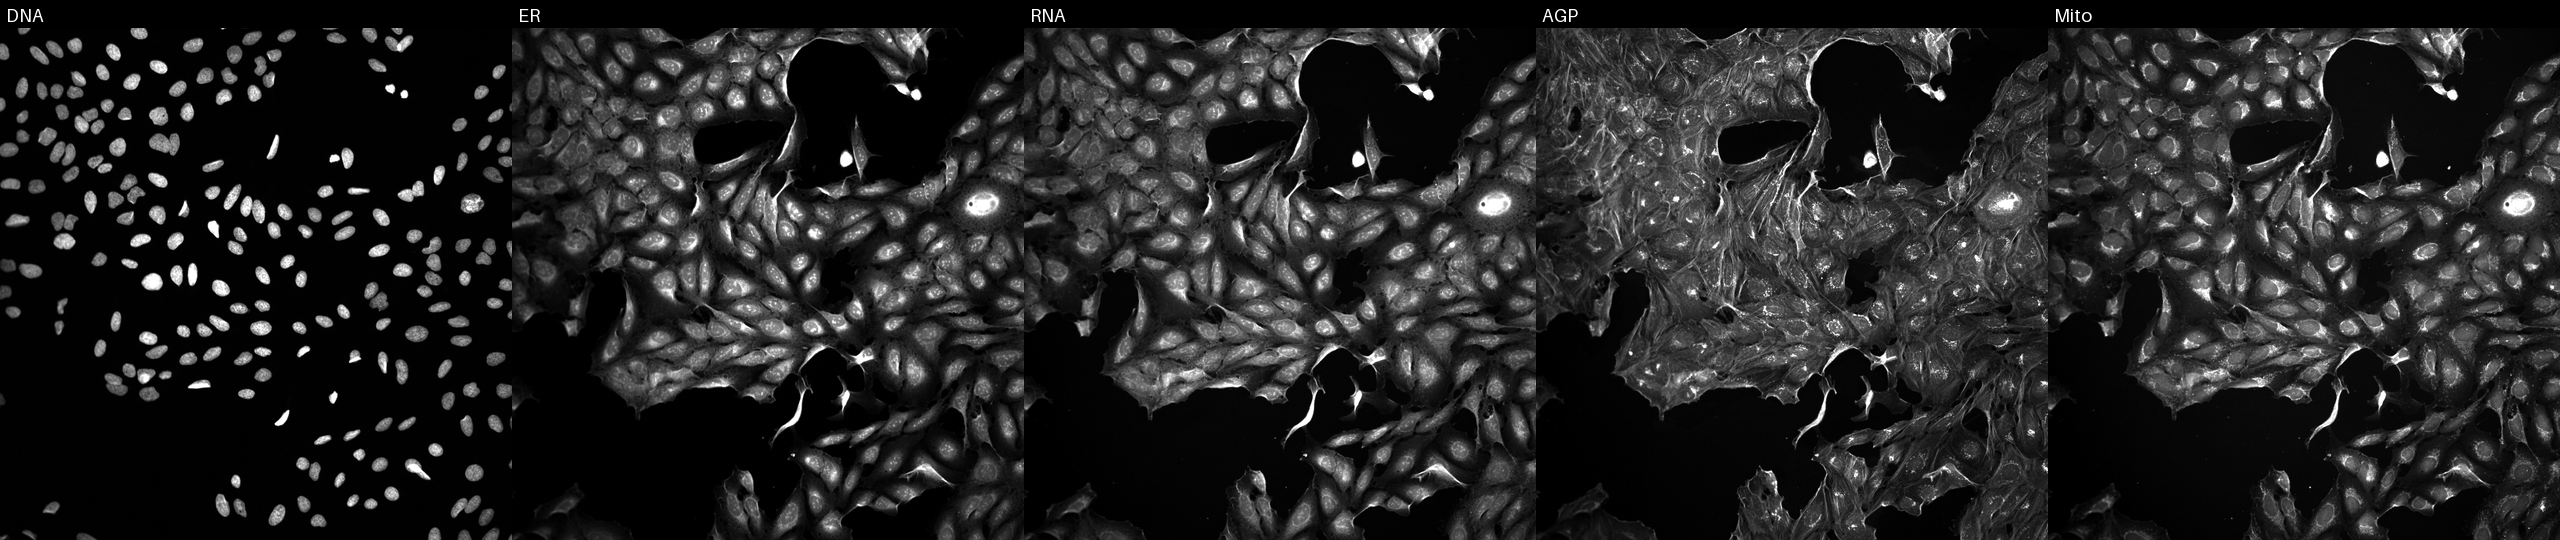
High-content fluorescence microscopy (Cell Painting). Cell line: U2OS. Perturbation: treated with a small-molecule compound (InChIKey FUICGSUEQRPYSR-UHFFFAOYSA-N) (JUMP id JCP2022_023016). Channels (left→right): DNA, ER, RNA, AGP, and Mito.